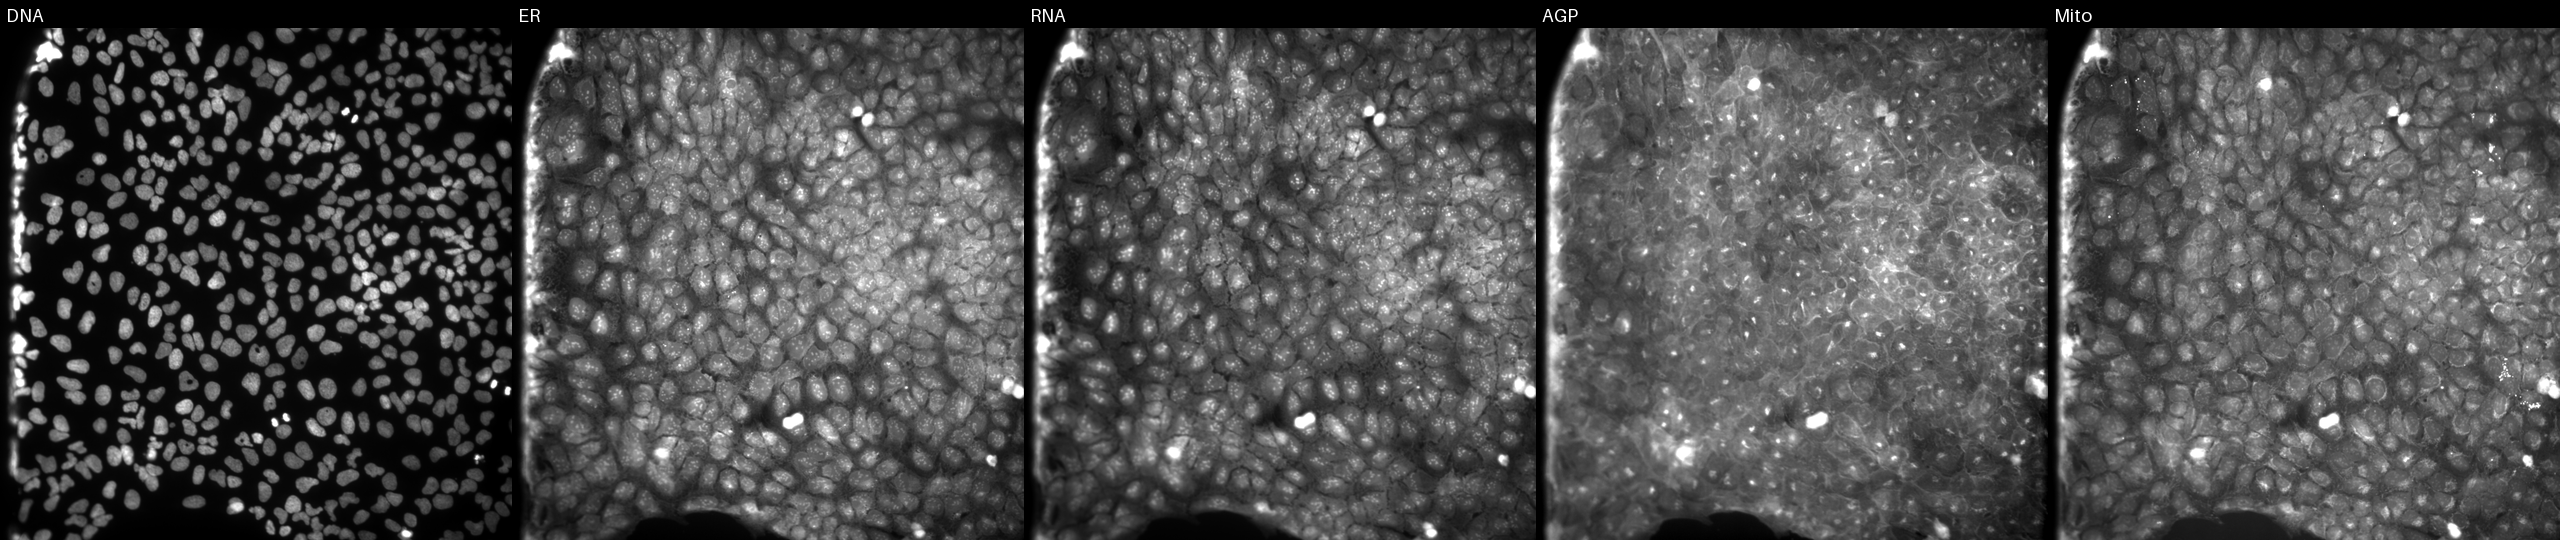
From left to right: DNA, ER, RNA, AGP, and Mito. U2OS osteosarcoma cells perturbed with a small-molecule compound (JUMP id JCP2022_064945). Cell Painting assay, JUMP-CP dataset. Source 9, plate GR00003382, well U06.